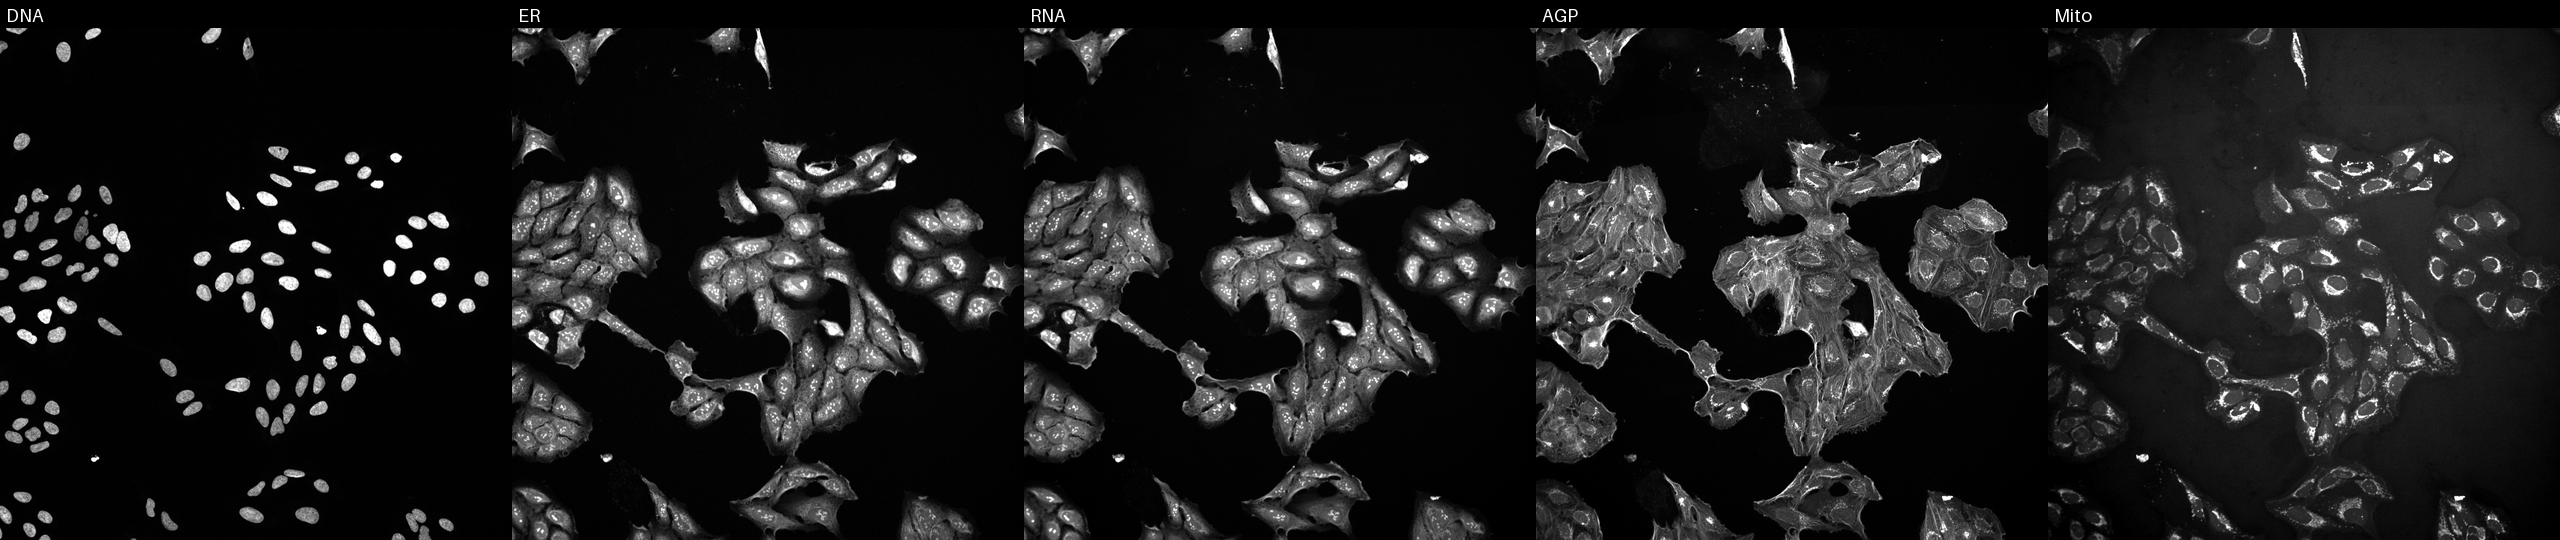
Five-channel Cell Painting image of U2OS cells perturbed with a small-molecule compound (InChIKey XGSJEQMUYNACHR-UHFFFAOYSA-N) [SMILES: CC(C)(C(=O)NCC1(O)CCN(c2cnccn2)C1)n1cncn1]. The five panels, left to right, show DNA, ER, RNA, AGP, and Mito. Source 10, plate Dest210531-152149, well K06.